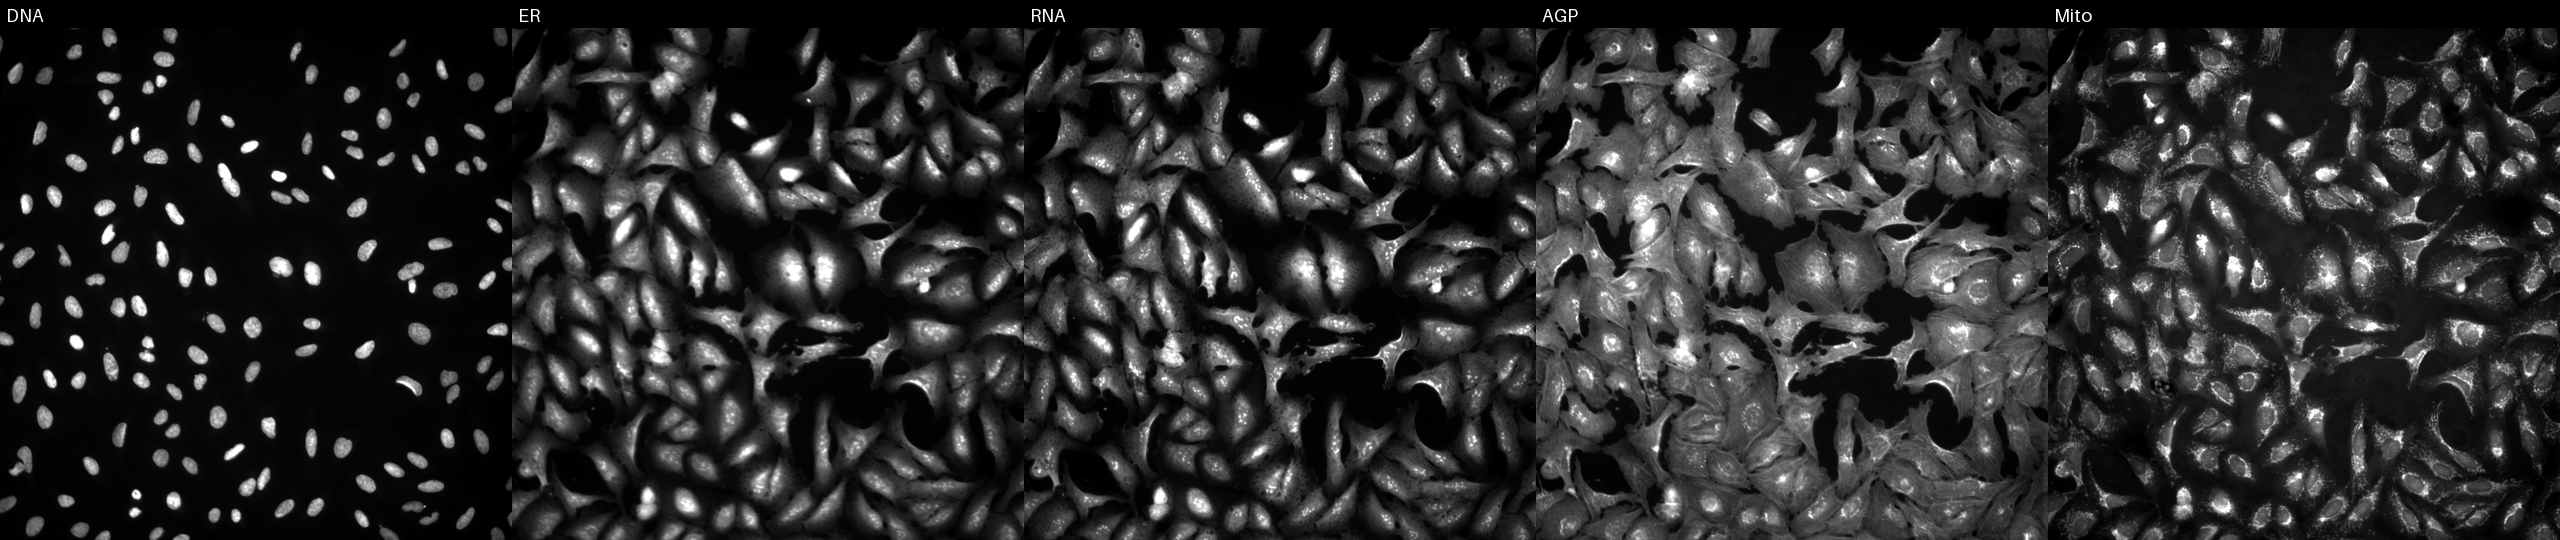
This image strip shows the five Cell Painting channels for a single field of U2OS cells with DHX16 overexpressed (ORF). The five panels, left to right, show Hoechst 33342, concanavalin A, SYTO 14, phalloidin and WGA, MitoTracker. Source 4, plate BR00124784, well O05.